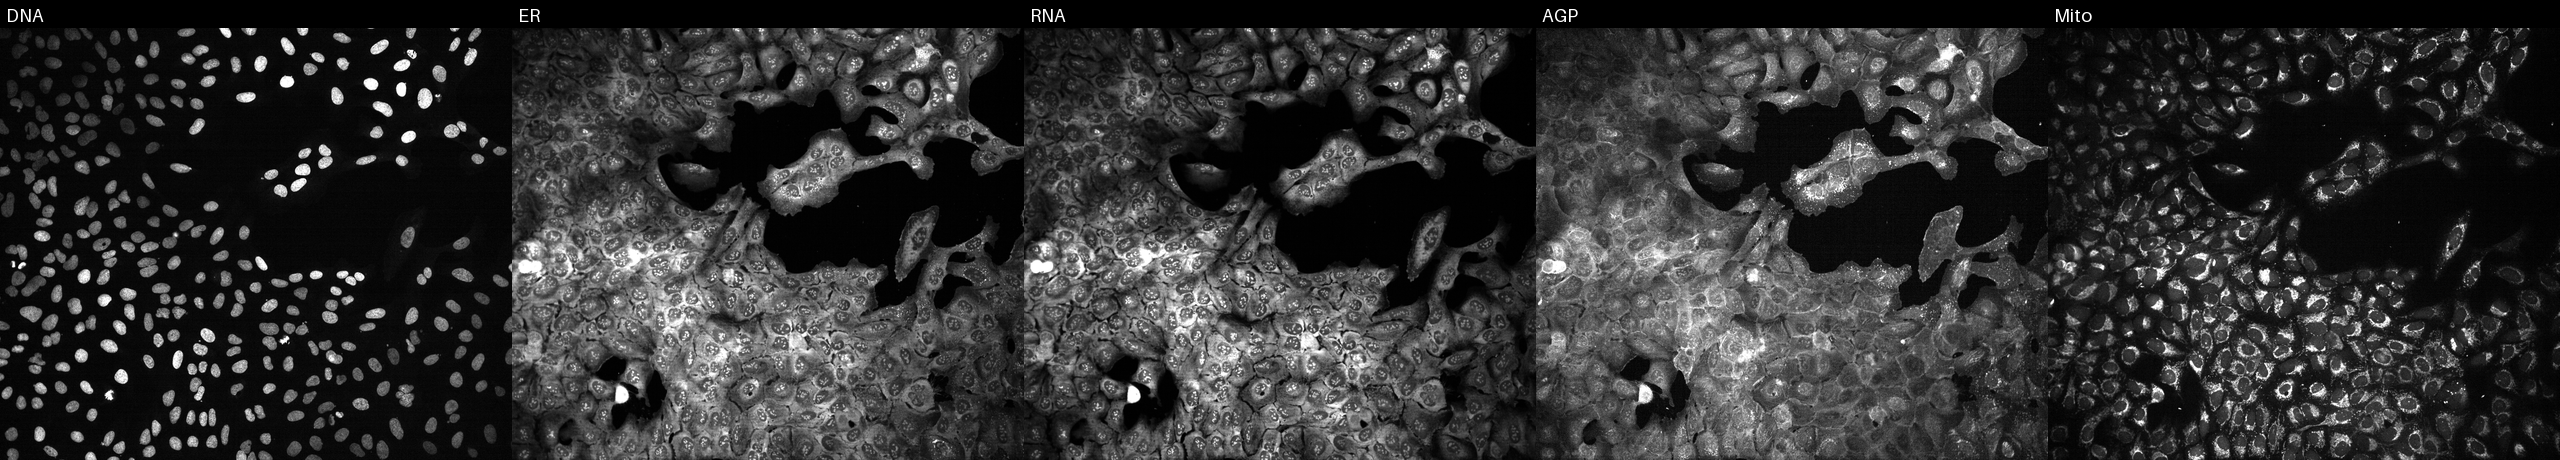
U2OS cells, Cell Painting assay, with NCK1 knocked out by CRISPR. From left to right: Hoechst 33342, concanavalin A, SYTO 14, phalloidin and WGA, MitoTracker. Each panel is percentile-stretched 16-bit fluorescence.